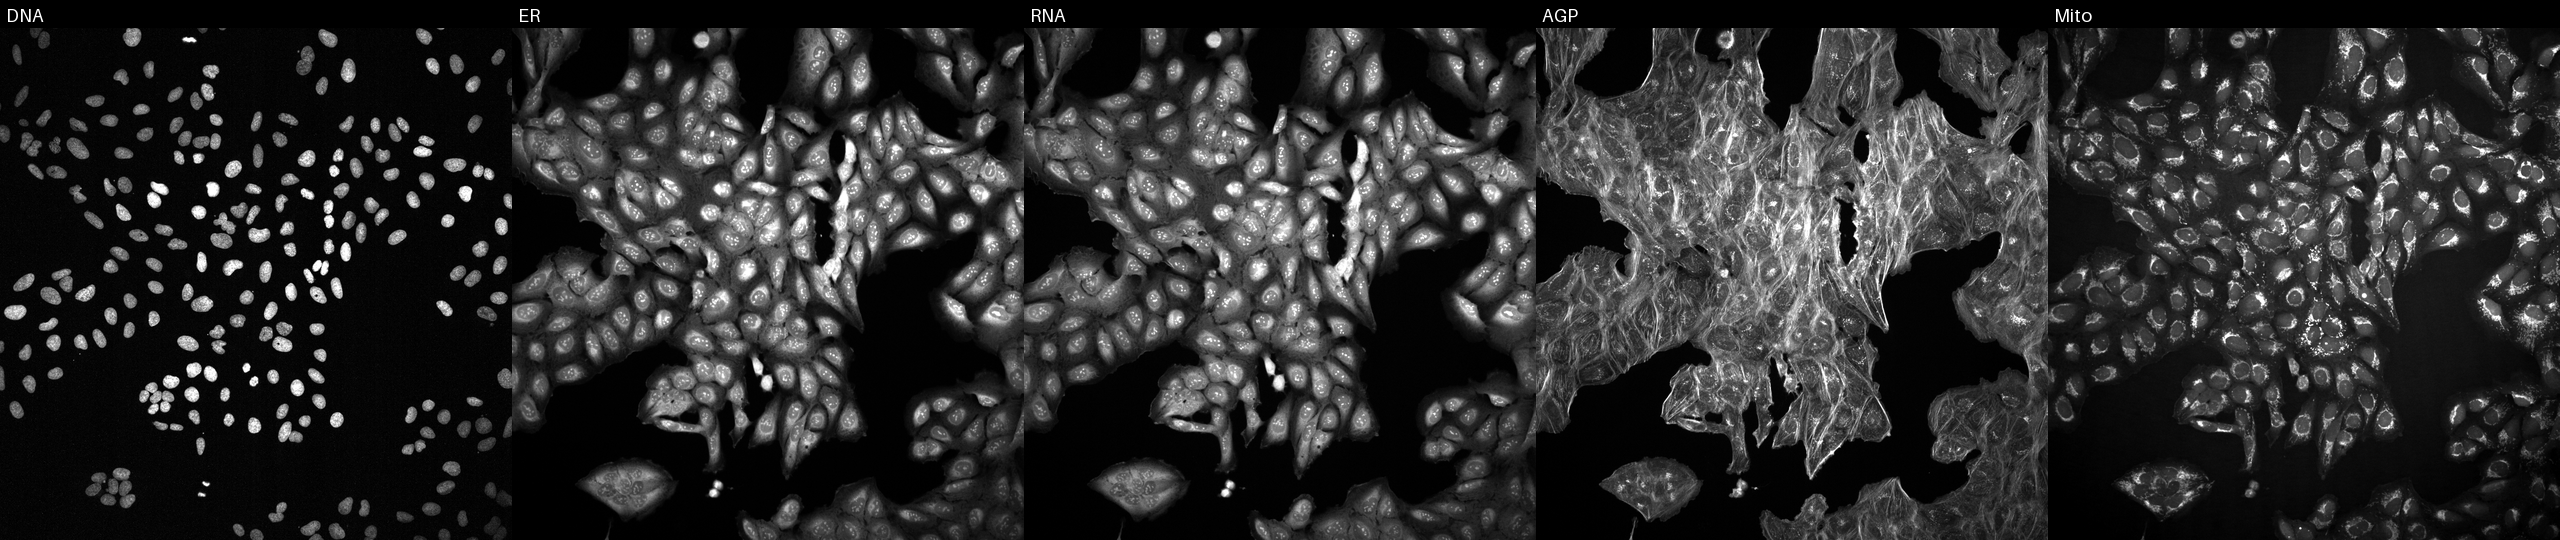
U2OS cells, Cell Painting assay, treated with DMSO vehicle only (negative control) (JUMP id JCP2022_033924). Panels show, left to right, DNA (nuclei); ER (endoplasmic reticulum); RNA (nucleoli and cytoplasmic RNA); AGP (actin cytoskeleton, Golgi, and plasma membrane); Mito (mitochondria). Each panel is percentile-stretched 16-bit fluorescence. Source 2, plate 1053600674, well I02.